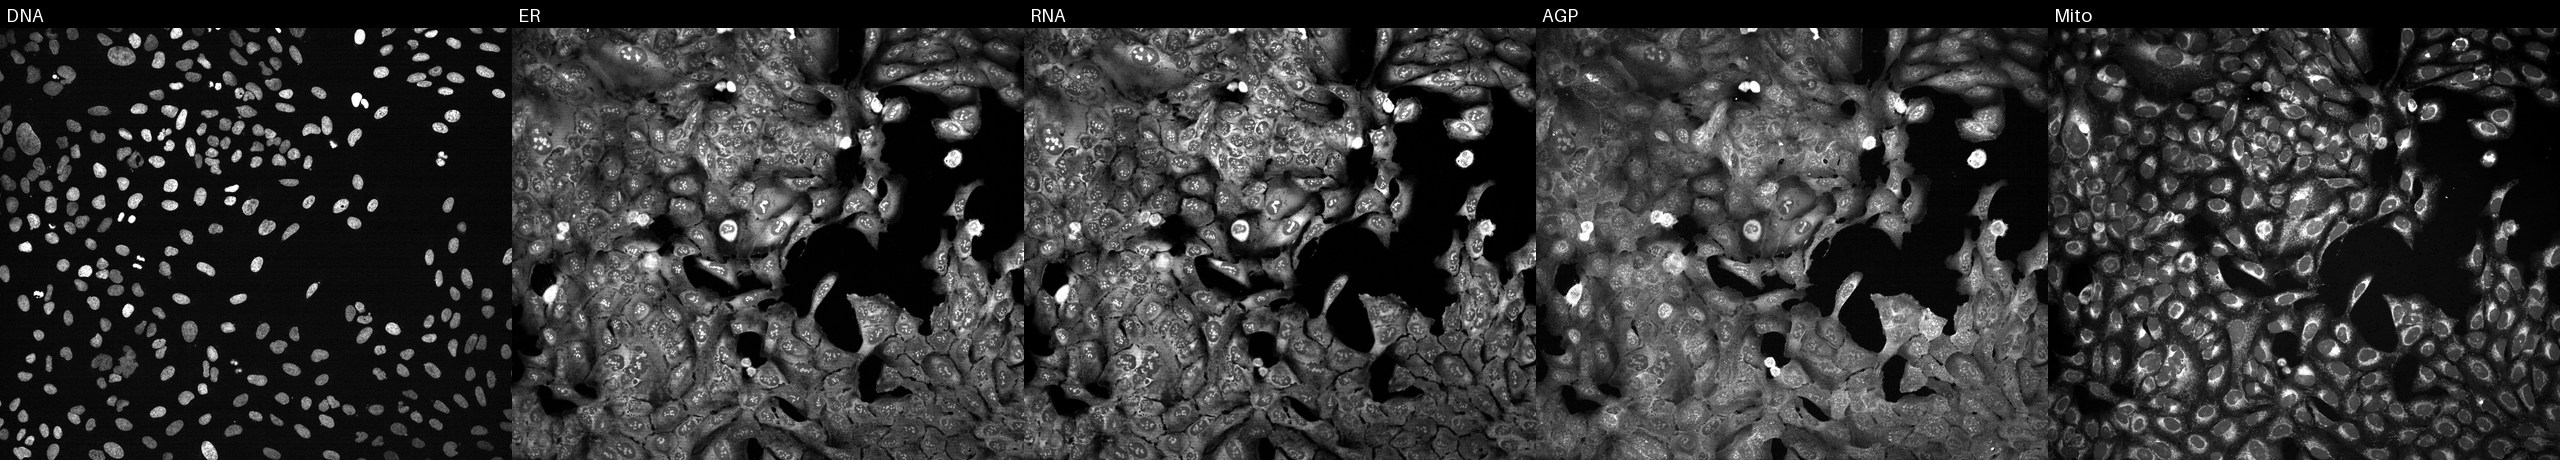
This image strip shows the five Cell Painting channels for a single field of U2OS cells with GJA1 knocked out by CRISPR. From left to right: DNA (nuclei); ER (endoplasmic reticulum); RNA (nucleoli and cytoplasmic RNA); AGP (actin cytoskeleton, Golgi, and plasma membrane); Mito (mitochondria).